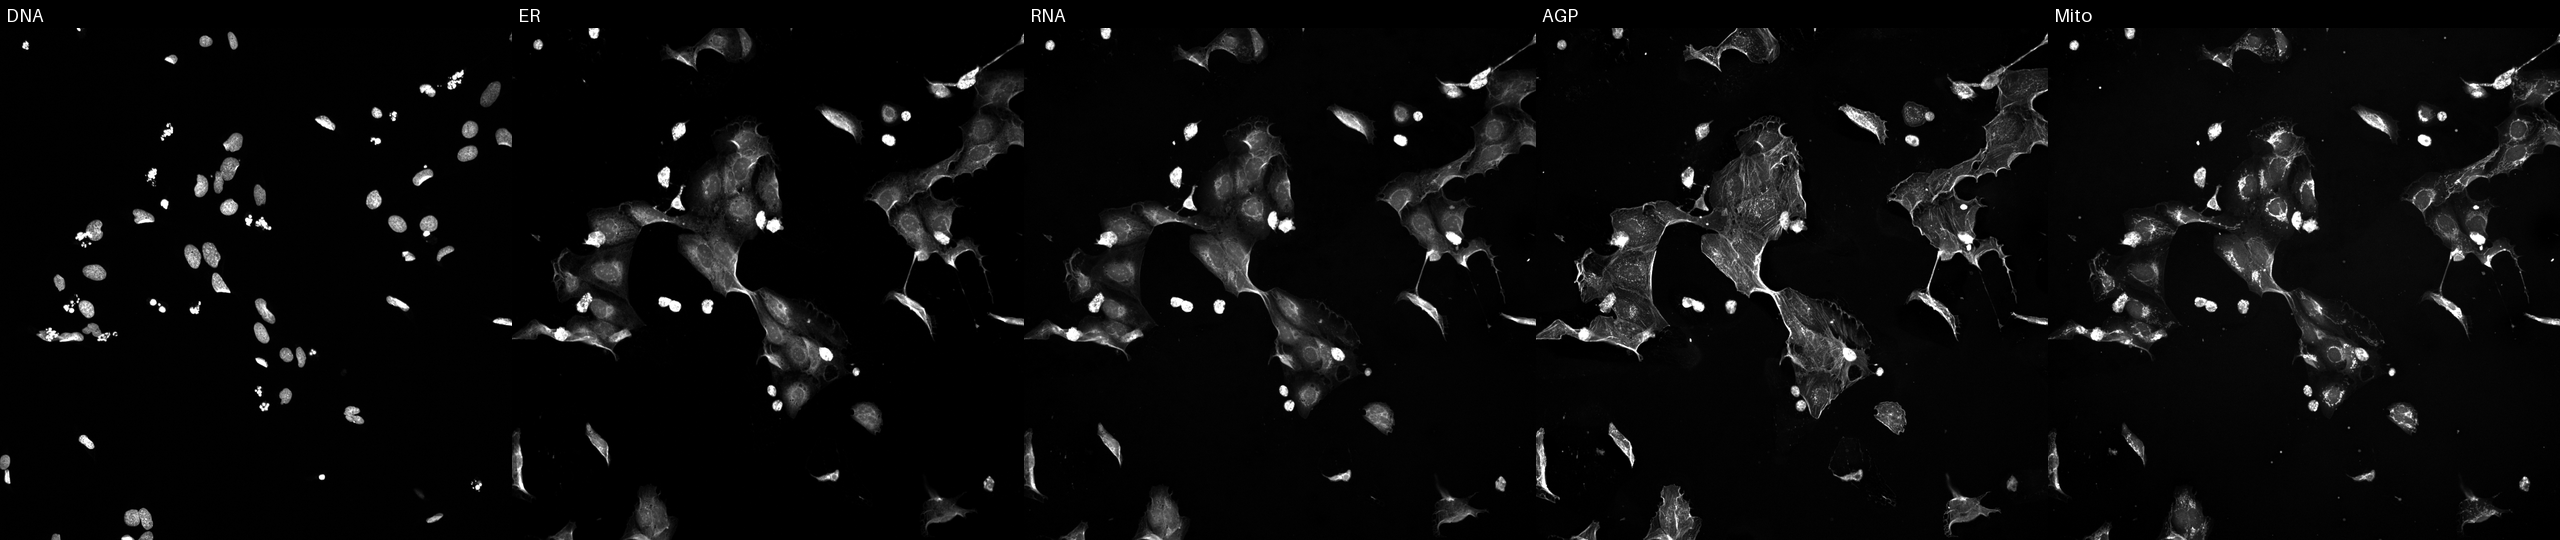
This image strip shows the five Cell Painting channels for a single field of U2OS cells perturbed with a small-molecule compound [SMILES: COc1cccc(-c2cc(F)ccc2C2Cc3[nH]c(=N)nc(C)c3C(=O)N2)n1] (JUMP id JCP2022_100876). From left to right: Hoechst 33342, concanavalin A, SYTO 14, phalloidin and WGA, MitoTracker.